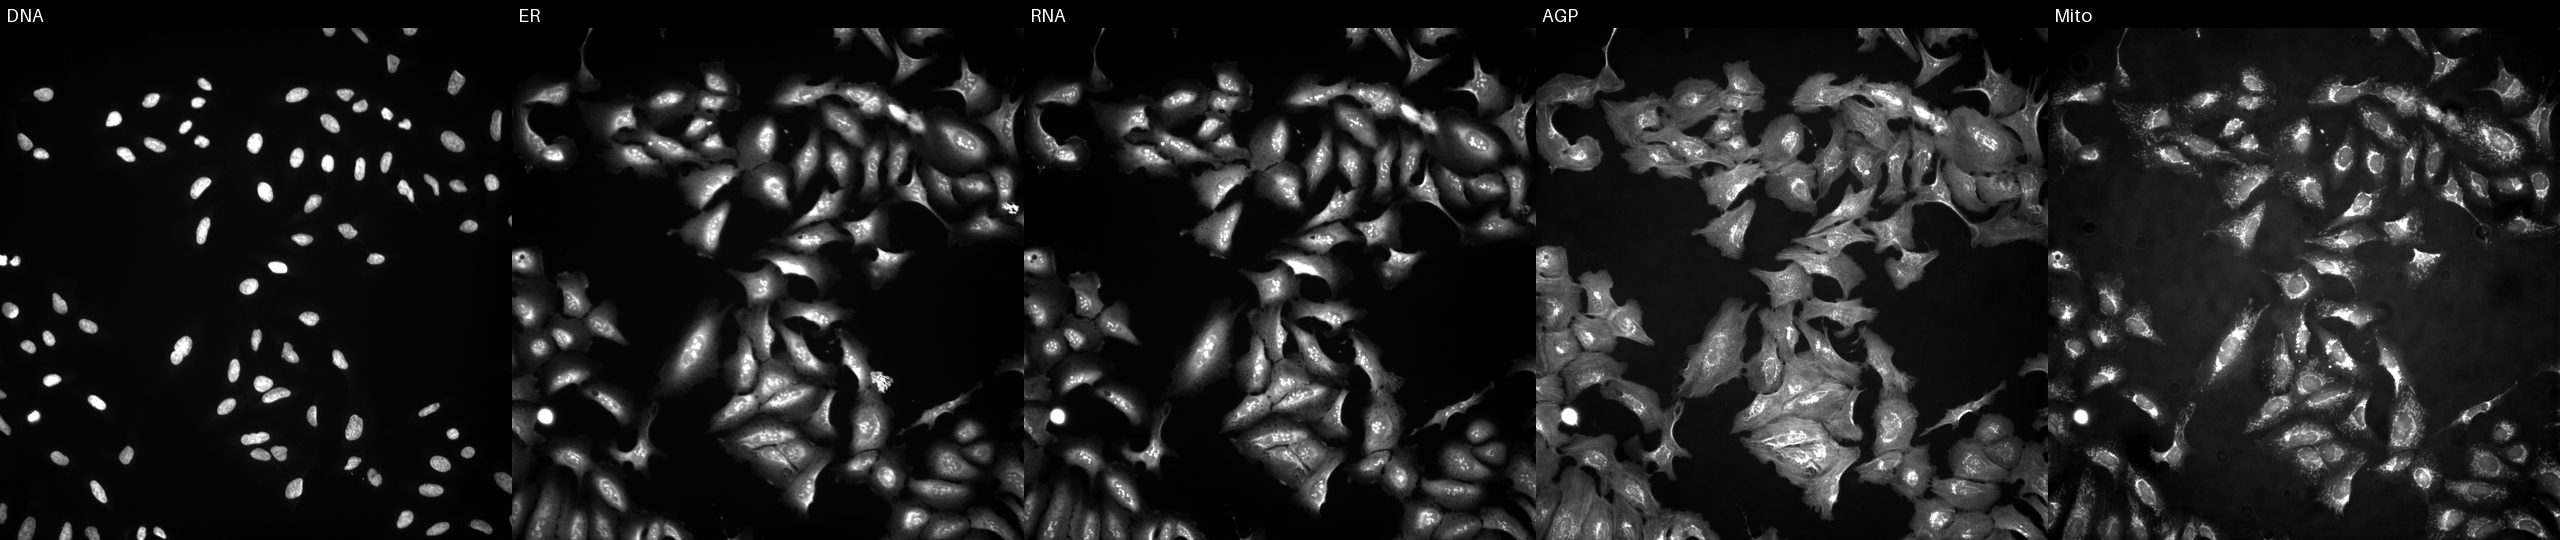
U2OS cells, Cell Painting assay, overexpressing RBP4 via ORF transduction. The five panels, left to right, show DNA (nuclei); ER (endoplasmic reticulum); RNA (nucleoli and cytoplasmic RNA); AGP (actin cytoskeleton, Golgi, and plasma membrane); Mito (mitochondria). Each panel is percentile-stretched 16-bit fluorescence.